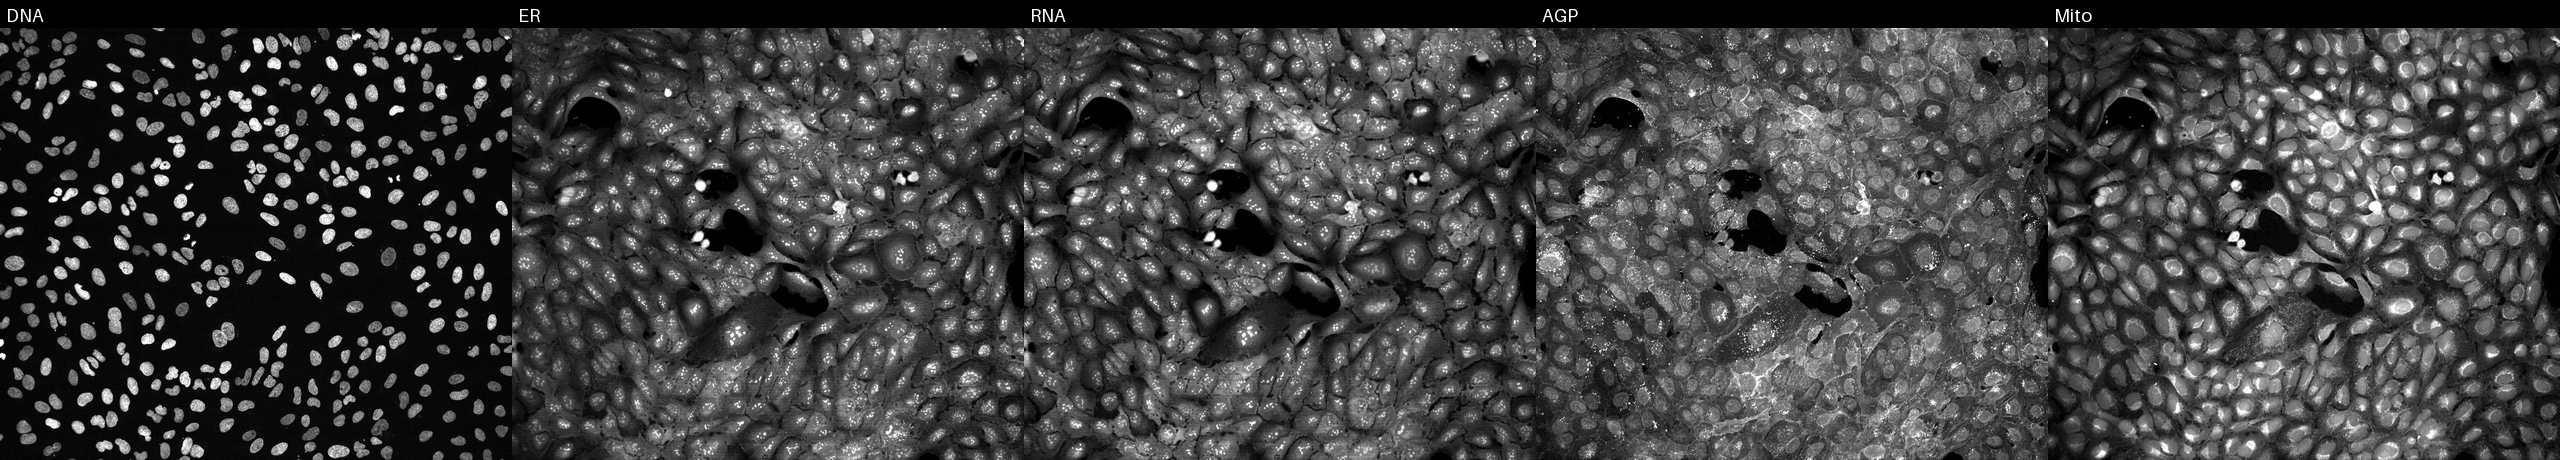
High-content fluorescence microscopy (Cell Painting). Cell line: U2OS. Perturbation: with SLCO2B1 knocked out by CRISPR (JUMP id JCP2022_806606). From left to right: DNA (nuclei); ER (endoplasmic reticulum); RNA (nucleoli and cytoplasmic RNA); AGP (actin cytoskeleton, Golgi, and plasma membrane); Mito (mitochondria). Source 13, plate CP-CC9-R1-01, well B16.